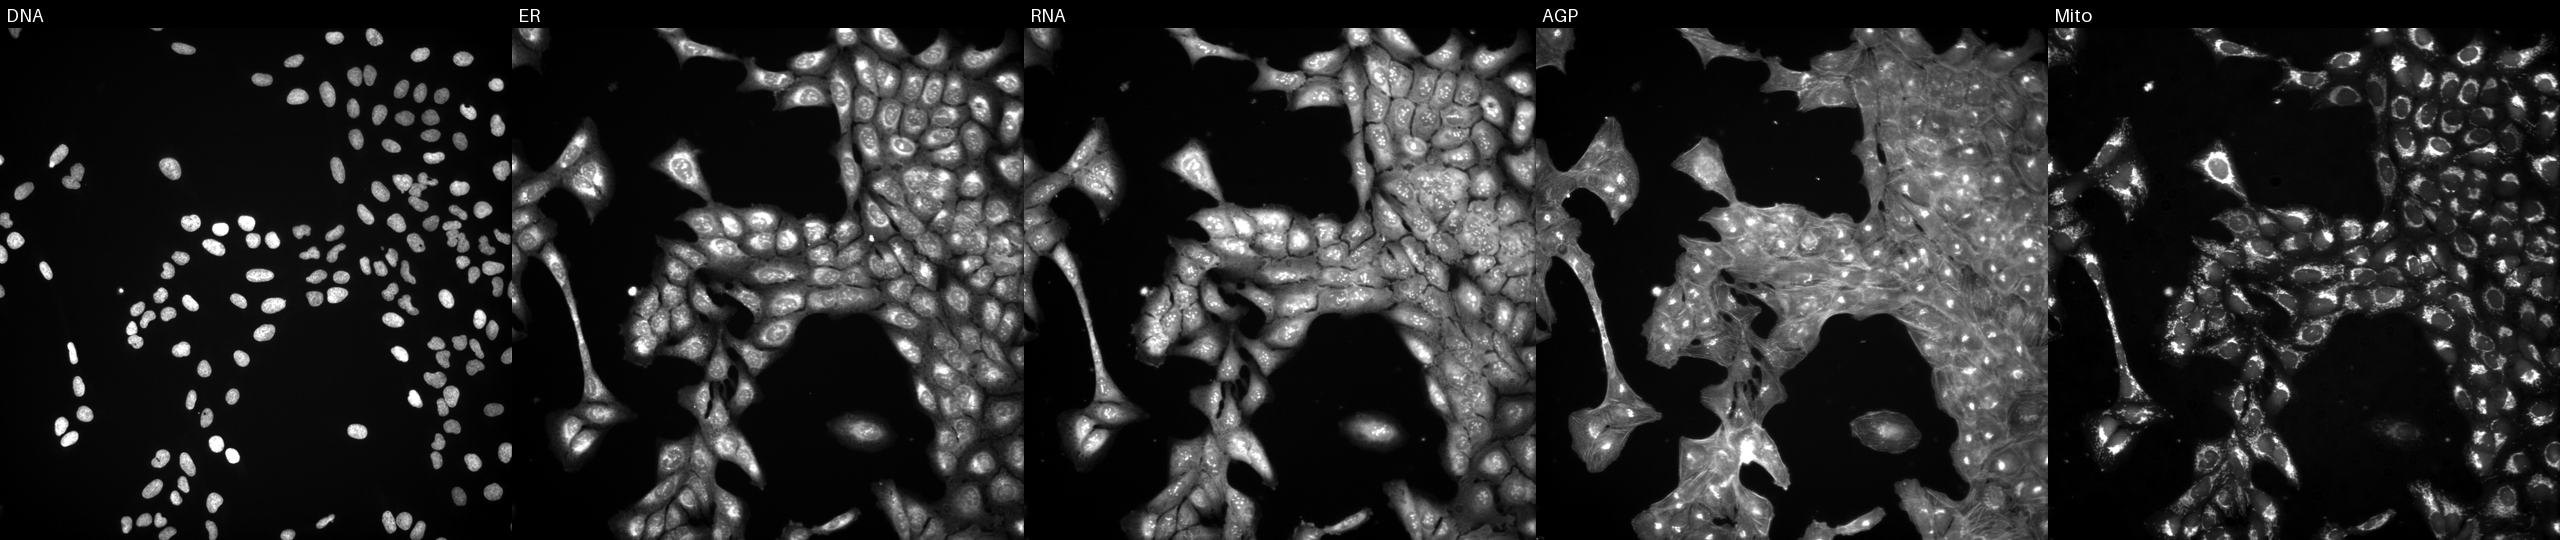
Five-channel Cell Painting image of U2OS cells exposed to DMSO alone as a negative control. The five panels, left to right, show DNA, ER, RNA, AGP, and Mito. Source 3, plate BR5867b3, well I23.